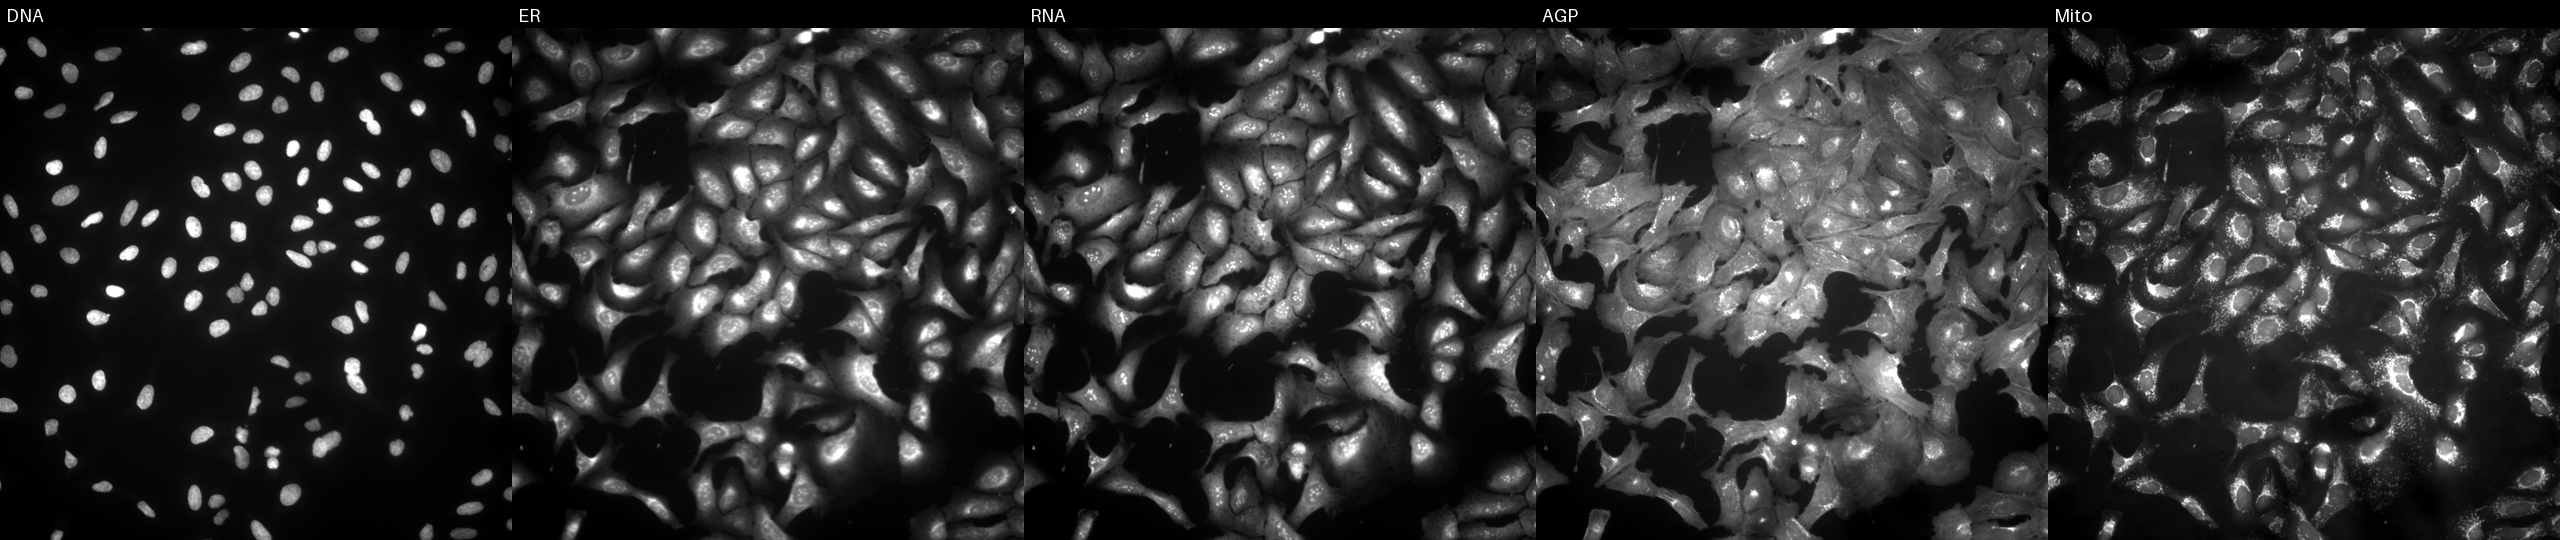
High-content fluorescence microscopy (Cell Painting). Cell line: U2OS. Perturbation: transduced with an ORF construct for NSUN5. From left to right: DNA (nuclei); ER (endoplasmic reticulum); RNA (nucleoli and cytoplasmic RNA); AGP (actin cytoskeleton, Golgi, and plasma membrane); Mito (mitochondria). Source 4, plate BR00123506, well A09.